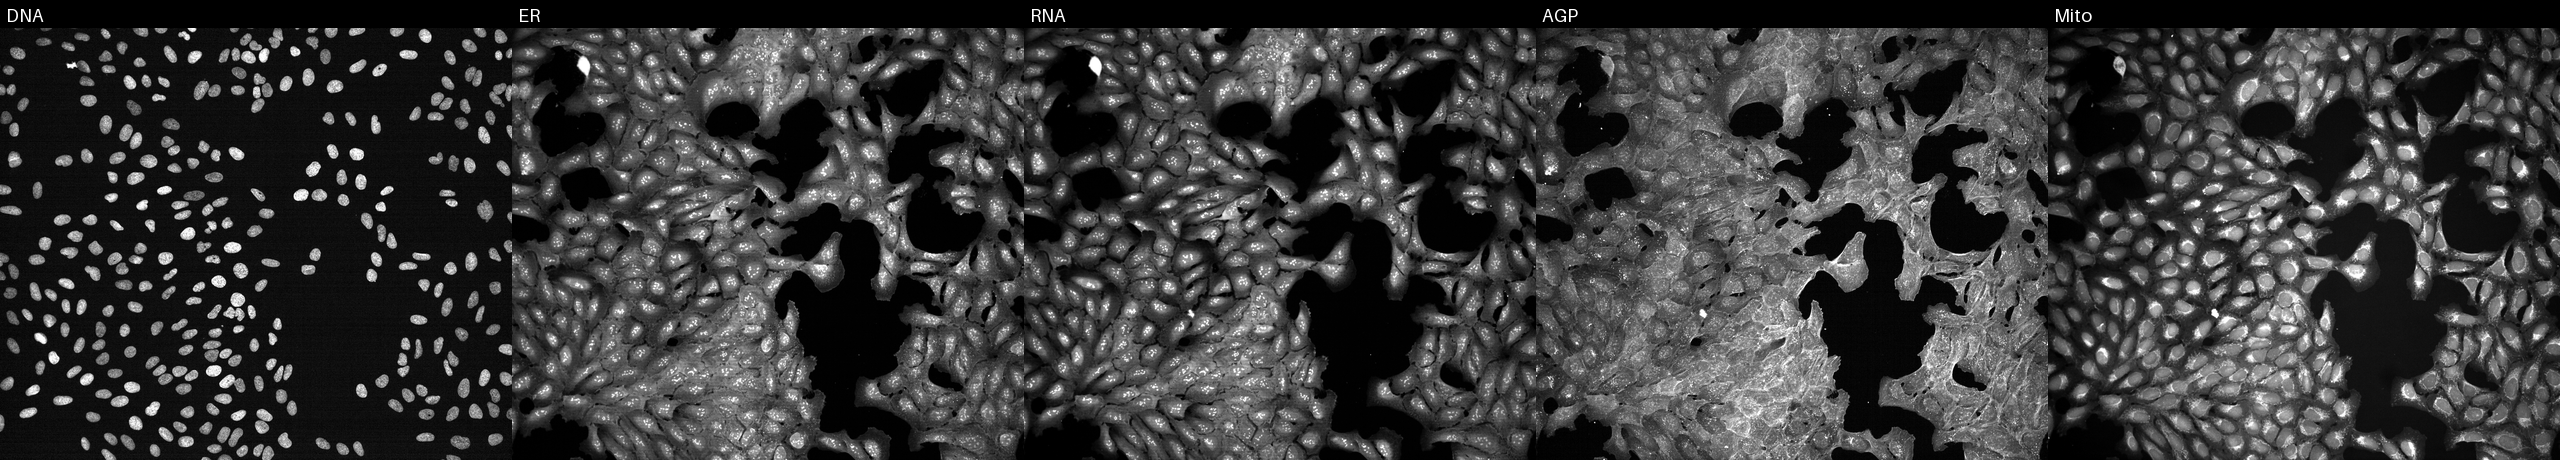
High-content fluorescence microscopy (Cell Painting). Cell line: U2OS. Perturbation: treated with a small-molecule compound (InChIKey NUKYPUAOHBNCPY-UHFFFAOYSA-N) [SMILES: N=c1cc[nH]cc1]. Panels show, left to right, DNA, ER, RNA, AGP, and Mito.